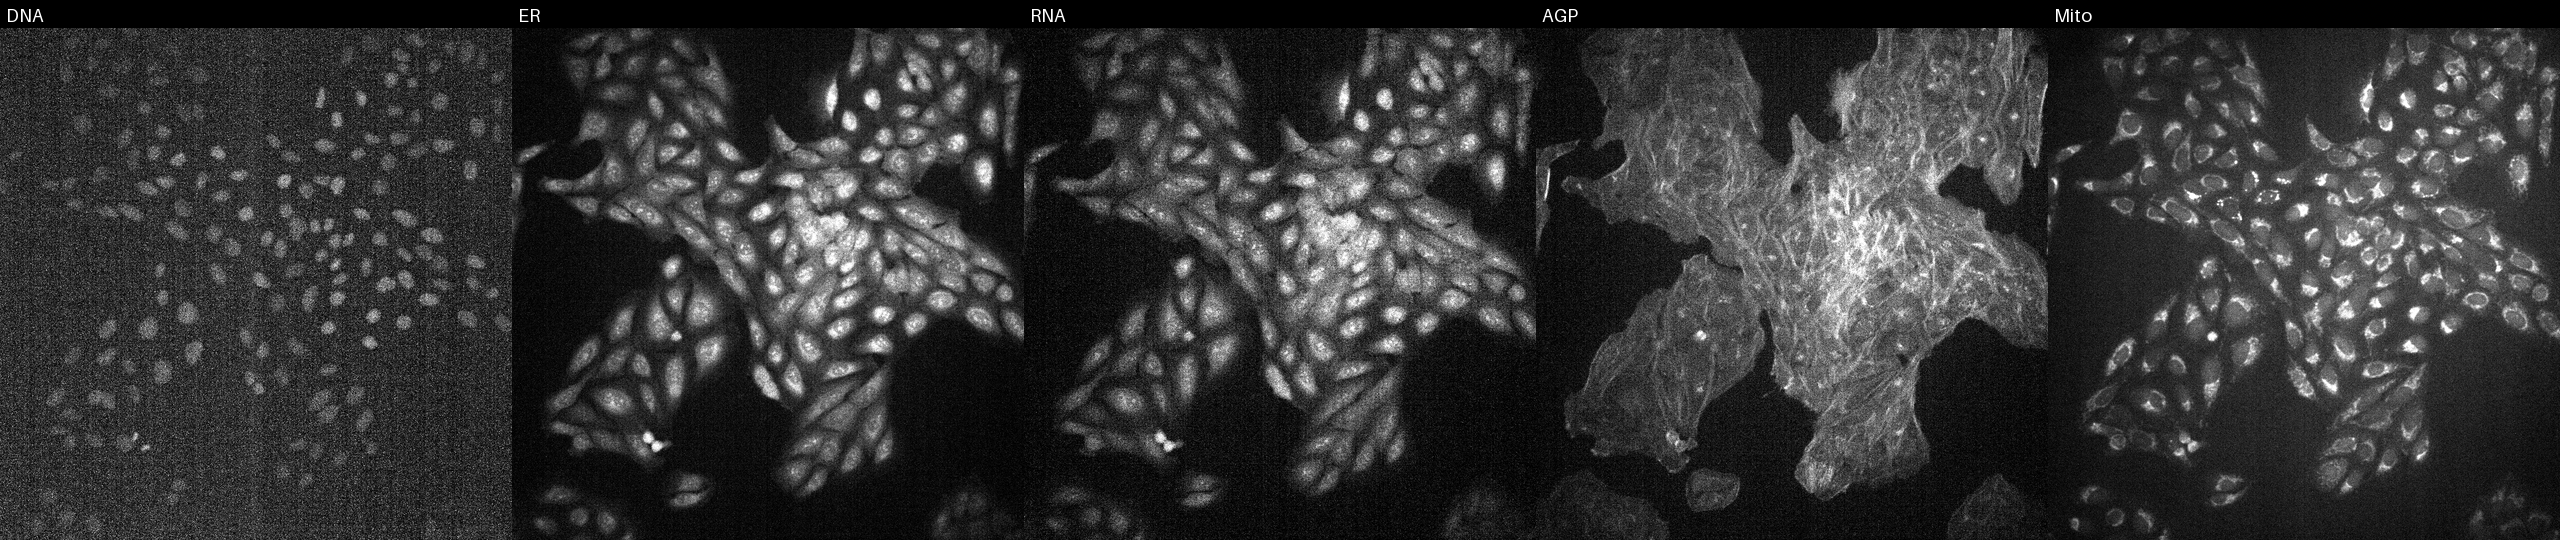
JUMP Cell Painting — TARGET2 plate. U2OS cells with an unidentified perturbation (not annotated in JUMP metadata). The five panels, left to right, show Hoechst 33342, concanavalin A, SYTO 14, phalloidin and WGA, MitoTracker.